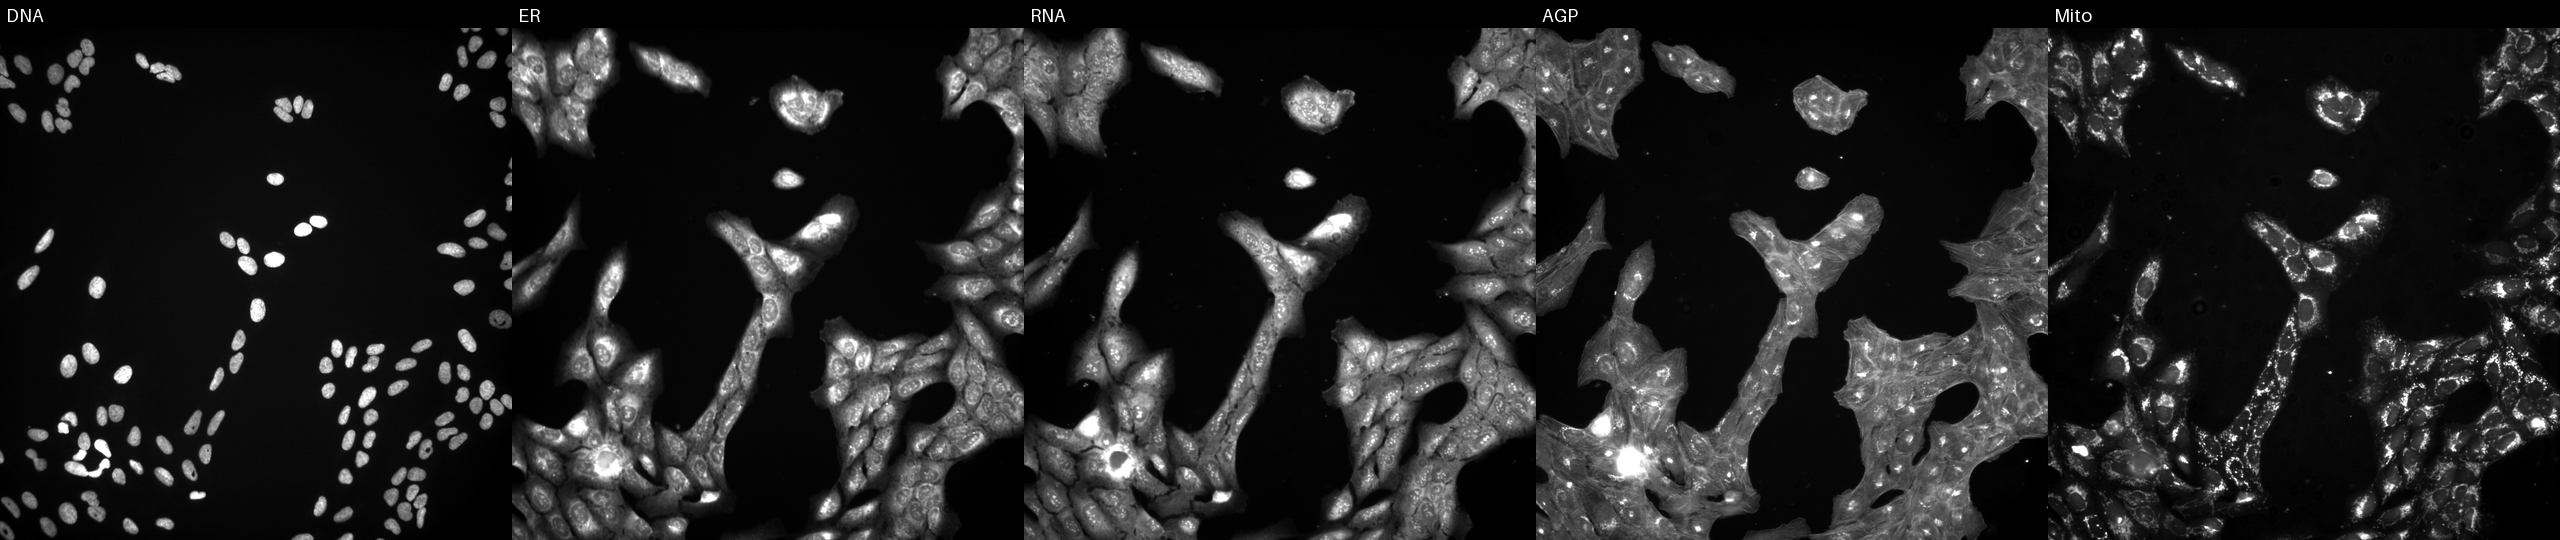
High-content fluorescence microscopy (Cell Painting). Cell line: U2OS. Perturbation: perturbed with a small-molecule compound (InChIKey CWOBDQVMKZXBET-UHFFFAOYSA-N) [SMILES: COc1cc(C2NC(=O)N=C(c3ccccc3)C2C(=O)c2ccccc2)ccc1O] (JUMP id JCP2022_013909). Channels (left→right): DNA, ER, RNA, AGP, and Mito.